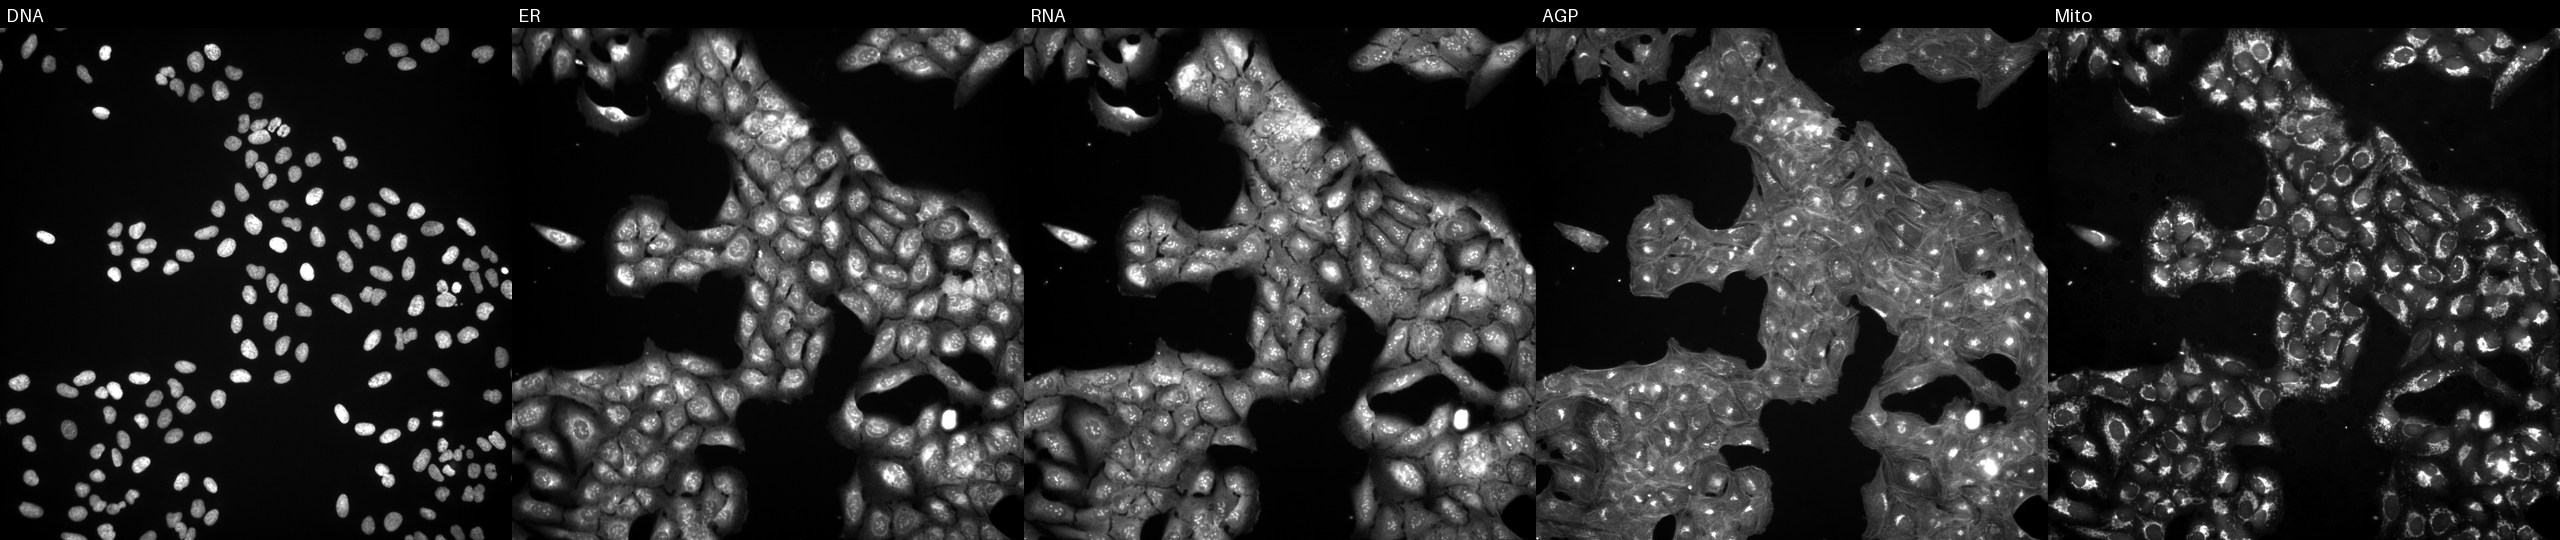
Five-channel Cell Painting image of U2OS cells perturbed with a small-molecule compound (InChIKey NYNZQNWKBKUAII-UHFFFAOYSA-N). From left to right: DNA, ER, RNA, AGP, and Mito. Source 3, plate JCPQC052, well O21.